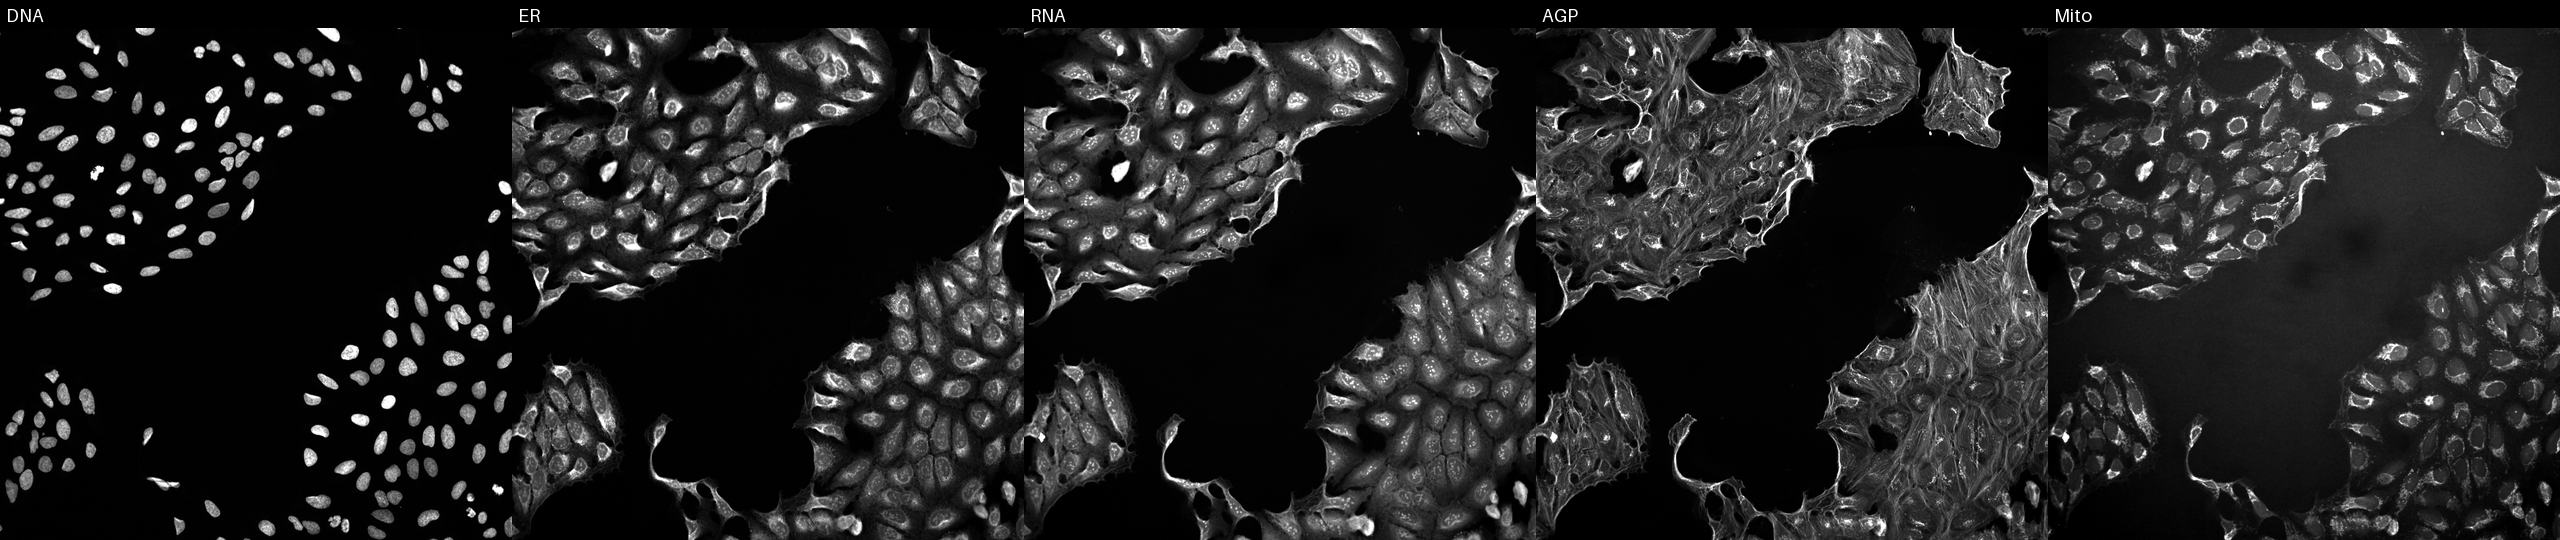
Five-channel Cell Painting image of U2OS cells in an empty control well (no perturbation). Channels (left→right): DNA (nuclei); ER (endoplasmic reticulum); RNA (nucleoli and cytoplasmic RNA); AGP (actin cytoskeleton, Golgi, and plasma membrane); Mito (mitochondria). Source 10, plate Dest210531-152324, well G03.